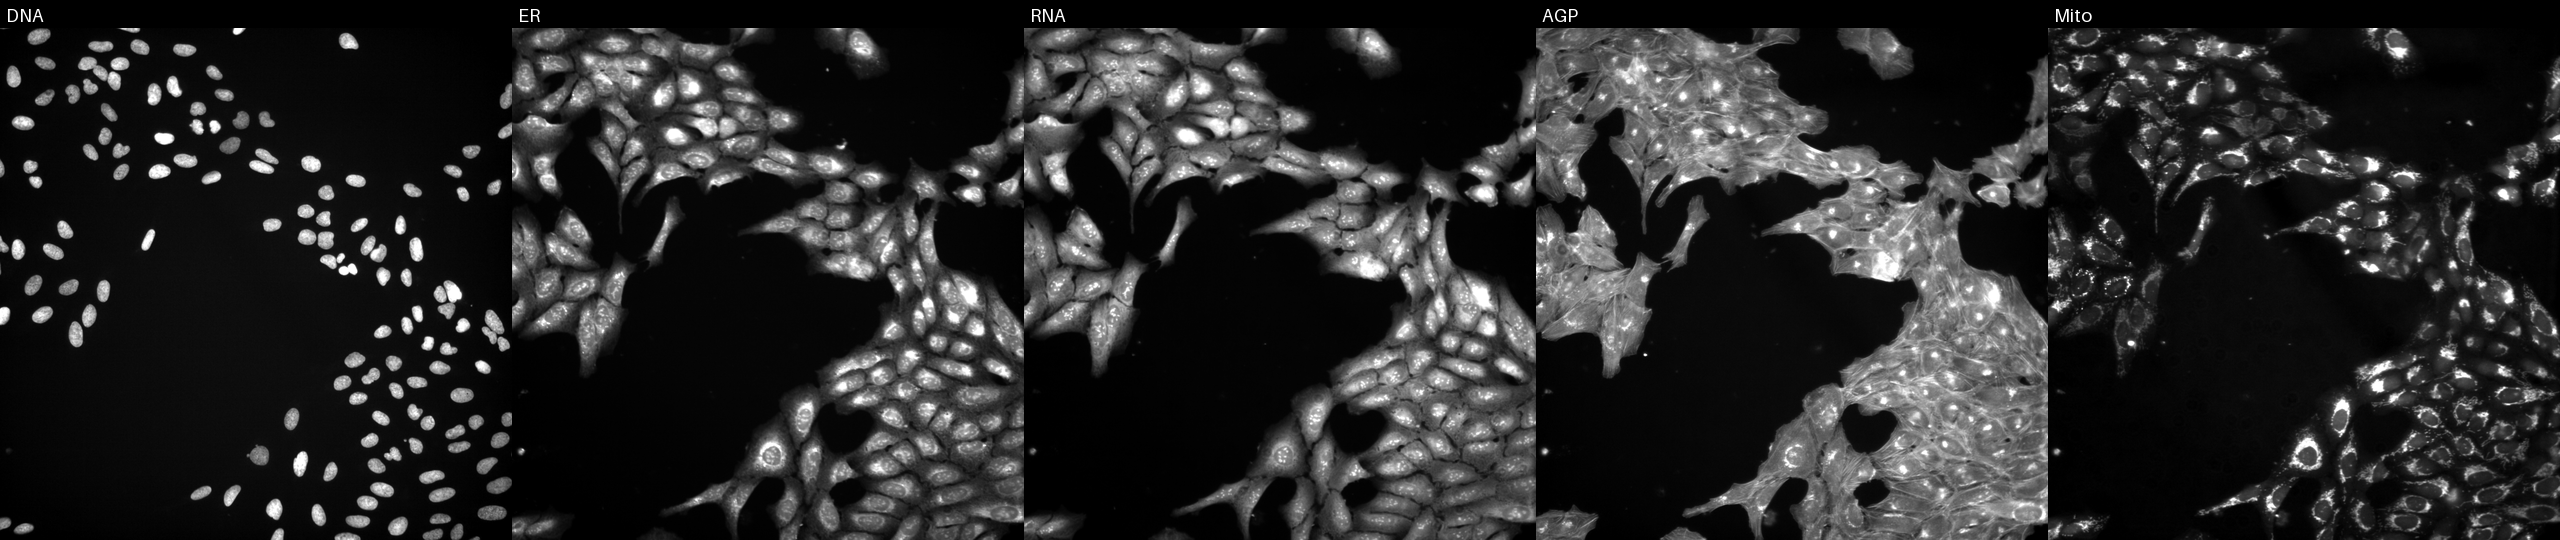
This image strip shows the five Cell Painting channels for a single field of U2OS cells exposed to DMSO alone as a negative control (JUMP id JCP2022_033924). The five panels, left to right, show DNA (nuclei); ER (endoplasmic reticulum); RNA (nucleoli and cytoplasmic RNA); AGP (actin cytoskeleton, Golgi, and plasma membrane); Mito (mitochondria).